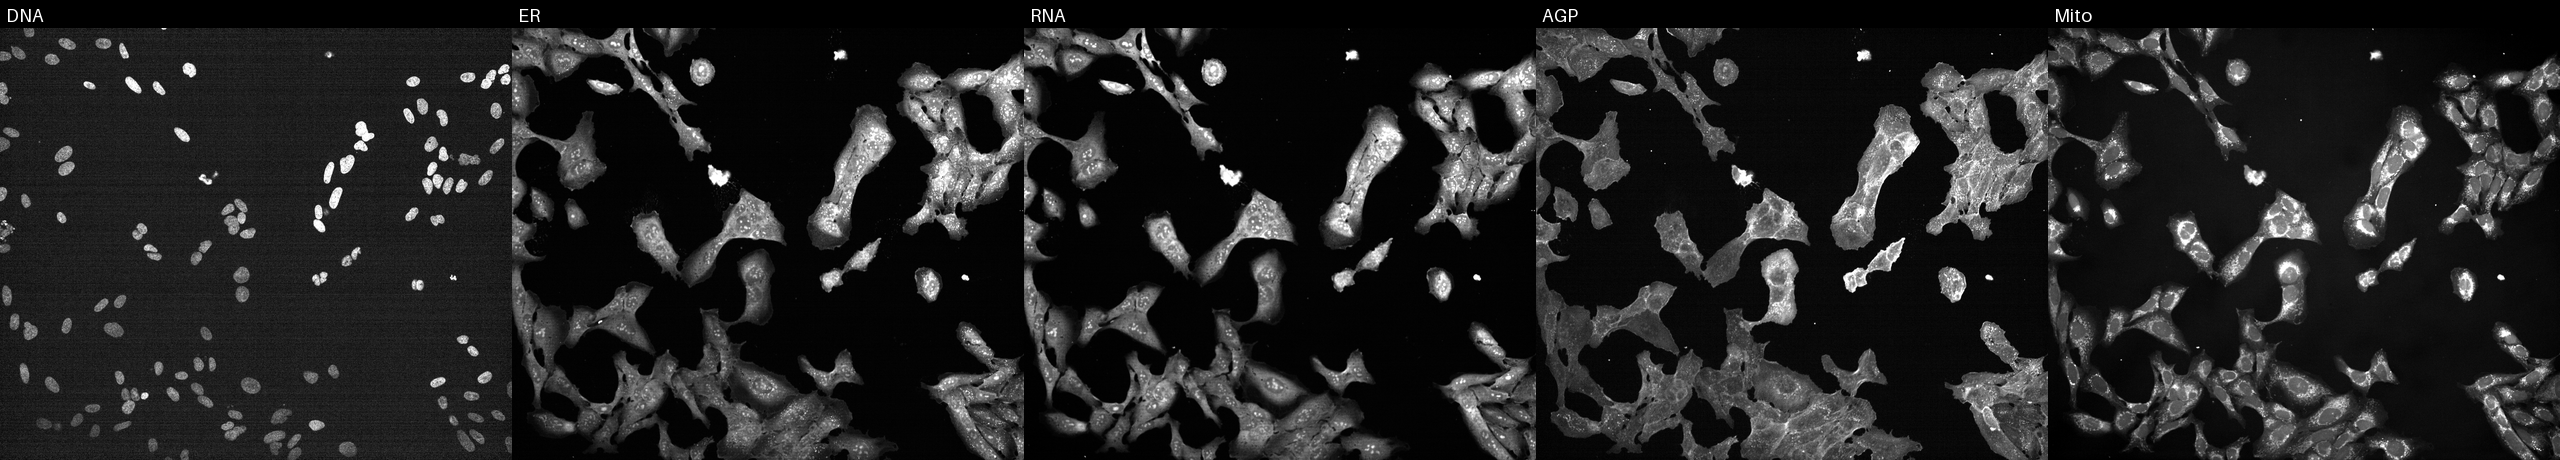
This image strip shows the five Cell Painting channels for a single field of U2OS cells treated with a small-molecule compound (InChIKey UTBOEBCWXGDOGI-UHFFFAOYSA-N) (JUMP id JCP2022_091373). Panels show, left to right, DNA (nuclei); ER (endoplasmic reticulum); RNA (nucleoli and cytoplasmic RNA); AGP (actin cytoskeleton, Golgi, and plasma membrane); Mito (mitochondria).